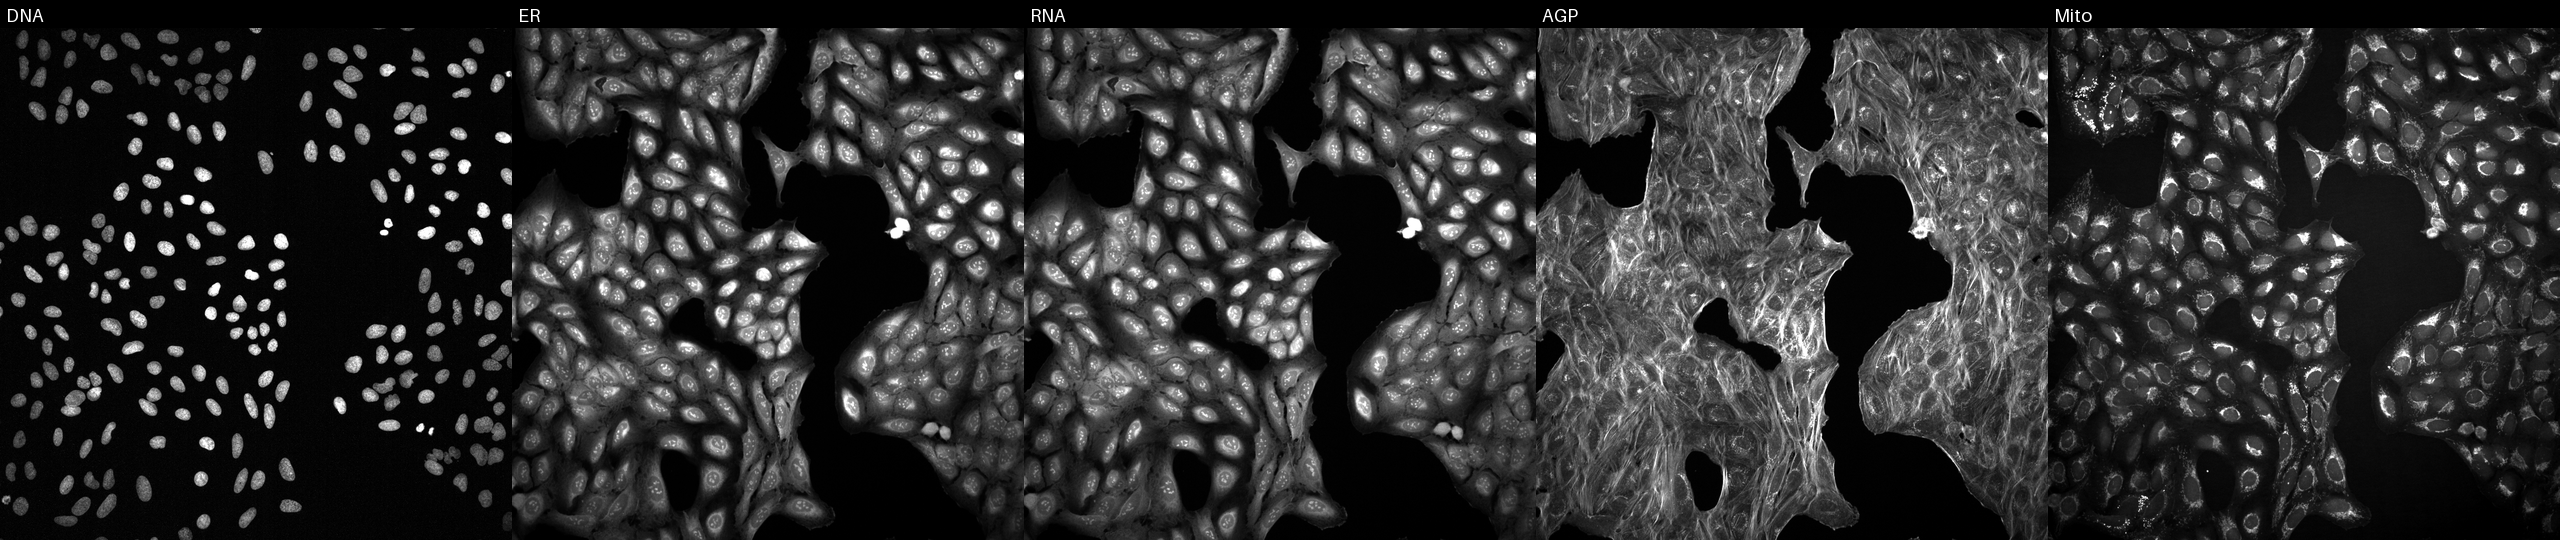
U2OS cells, Cell Painting assay, with an unidentified perturbation (not annotated in JUMP metadata). Channels (left→right): DNA (nuclei); ER (endoplasmic reticulum); RNA (nucleoli and cytoplasmic RNA); AGP (actin cytoskeleton, Golgi, and plasma membrane); Mito (mitochondria). Each panel is percentile-stretched 16-bit fluorescence.